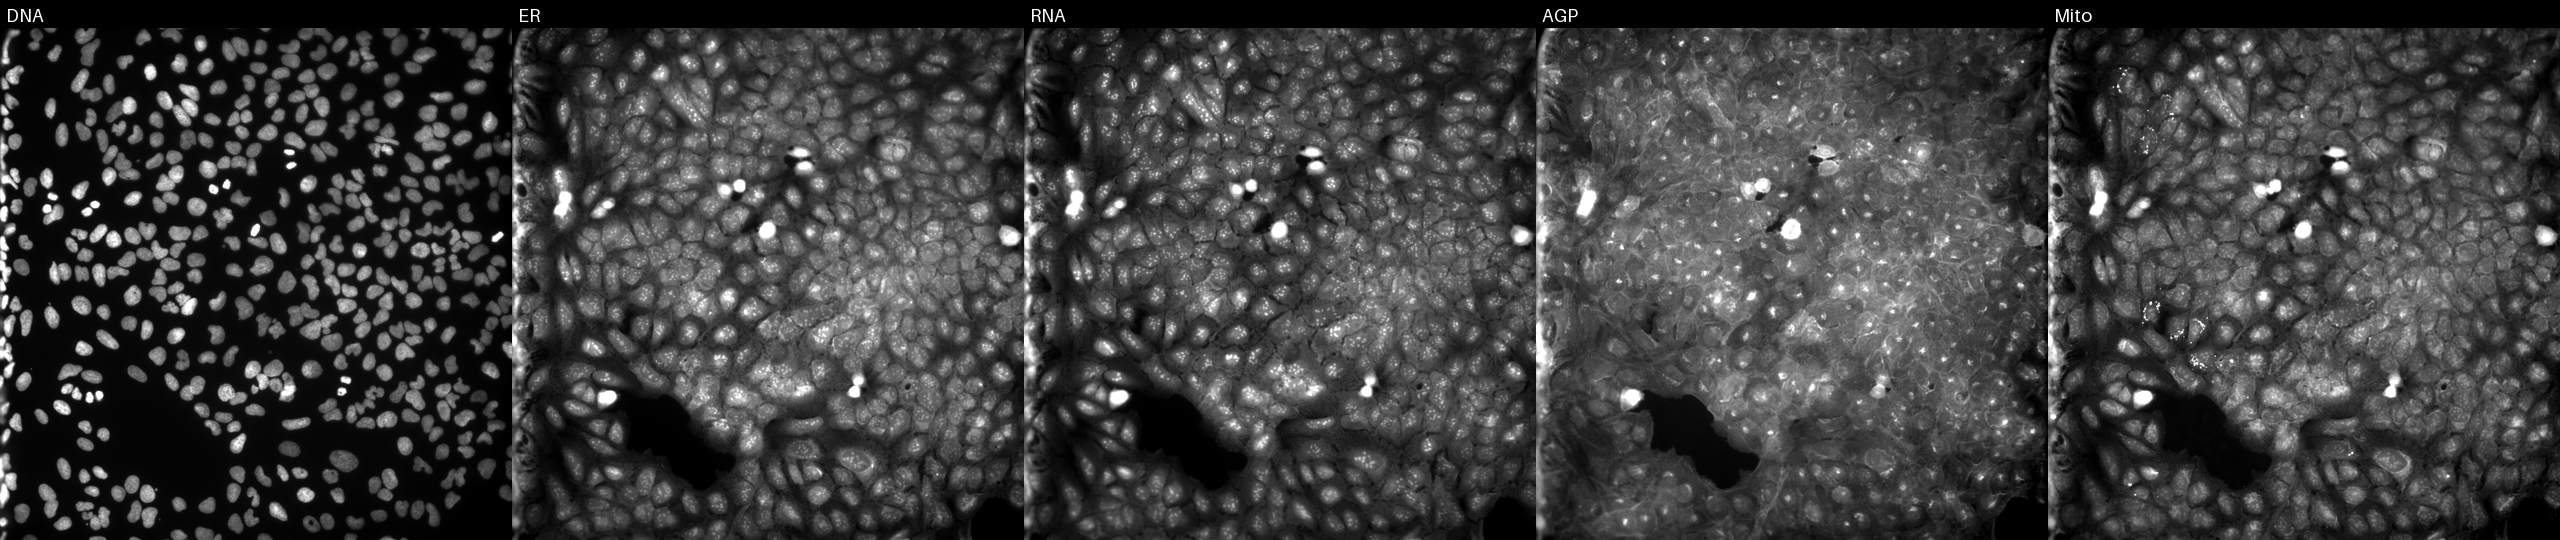
U2OS cells, Cell Painting assay, exposed to a small-molecule compound (InChIKey GVZYMFAHTPLKOQ-UHFFFAOYSA-N). Channels (left→right): DNA (nuclei); ER (endoplasmic reticulum); RNA (nucleoli and cytoplasmic RNA); AGP (actin cytoskeleton, Golgi, and plasma membrane); Mito (mitochondria). Each panel is percentile-stretched 16-bit fluorescence. Source 9, plate GR00003382, well X12.